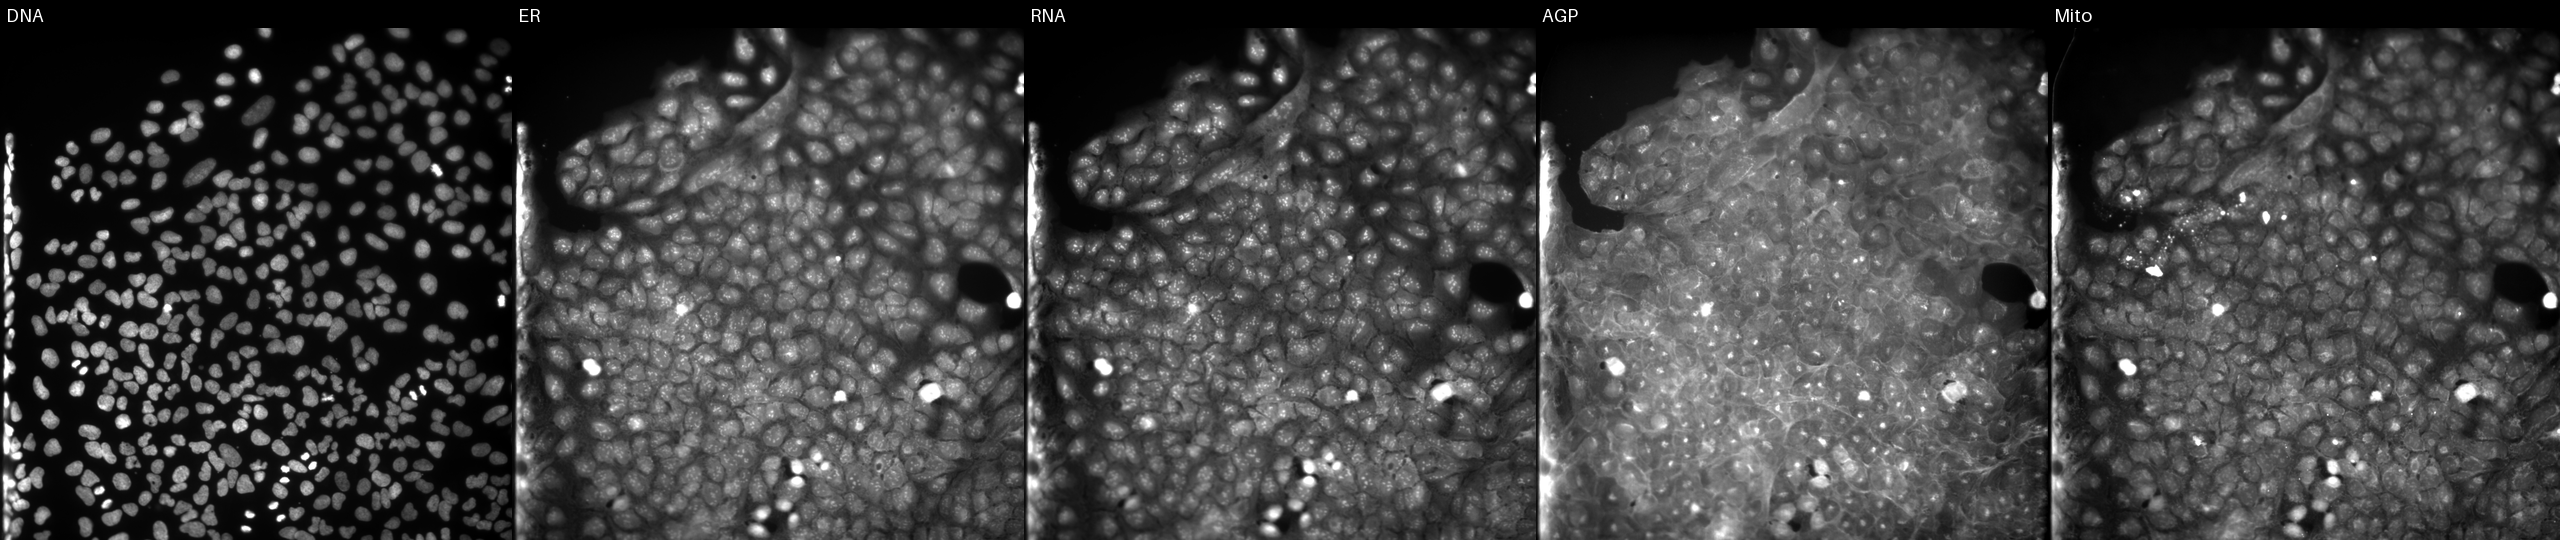
This image strip shows the five Cell Painting channels for a single field of U2OS cells treated with a small-molecule compound (InChIKey IBKIMYVMLAEQOM-UHFFFAOYSA-N) (JUMP id JCP2022_034001). From left to right: DNA (nuclei); ER (endoplasmic reticulum); RNA (nucleoli and cytoplasmic RNA); AGP (actin cytoskeleton, Golgi, and plasma membrane); Mito (mitochondria). Source 9, plate GR00003382, well AD03.